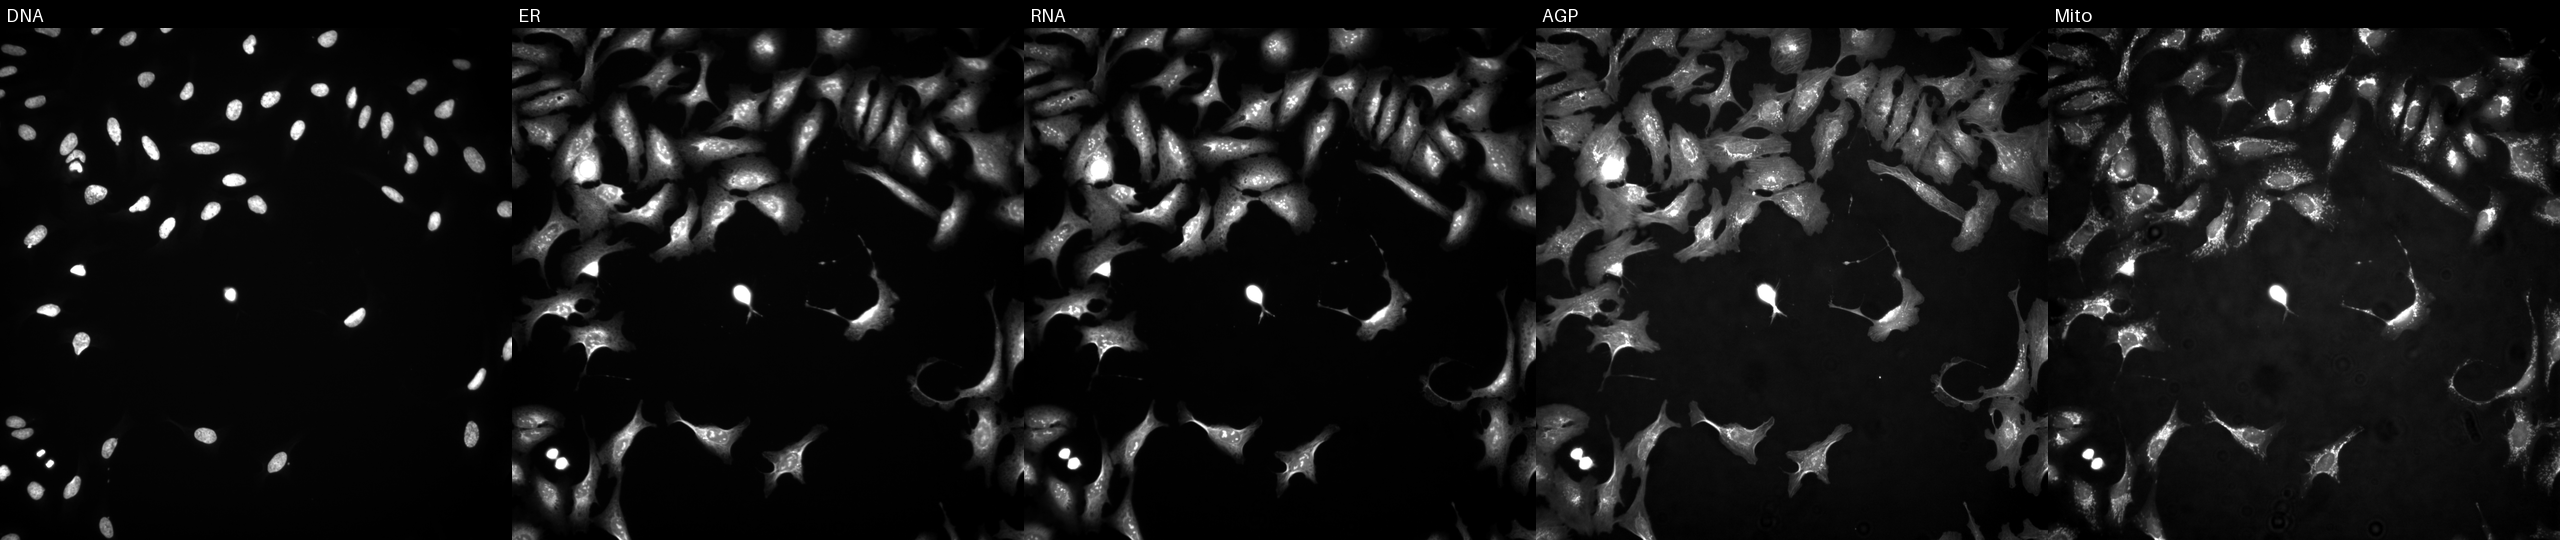
High-content fluorescence microscopy (Cell Painting). Cell line: U2OS. Perturbation: overexpressing TFF2 via ORF transduction. Panels show, left to right, DNA (nuclei); ER (endoplasmic reticulum); RNA (nucleoli and cytoplasmic RNA); AGP (actin cytoskeleton, Golgi, and plasma membrane); Mito (mitochondria). Source 4, plate BR00124787, well C21.